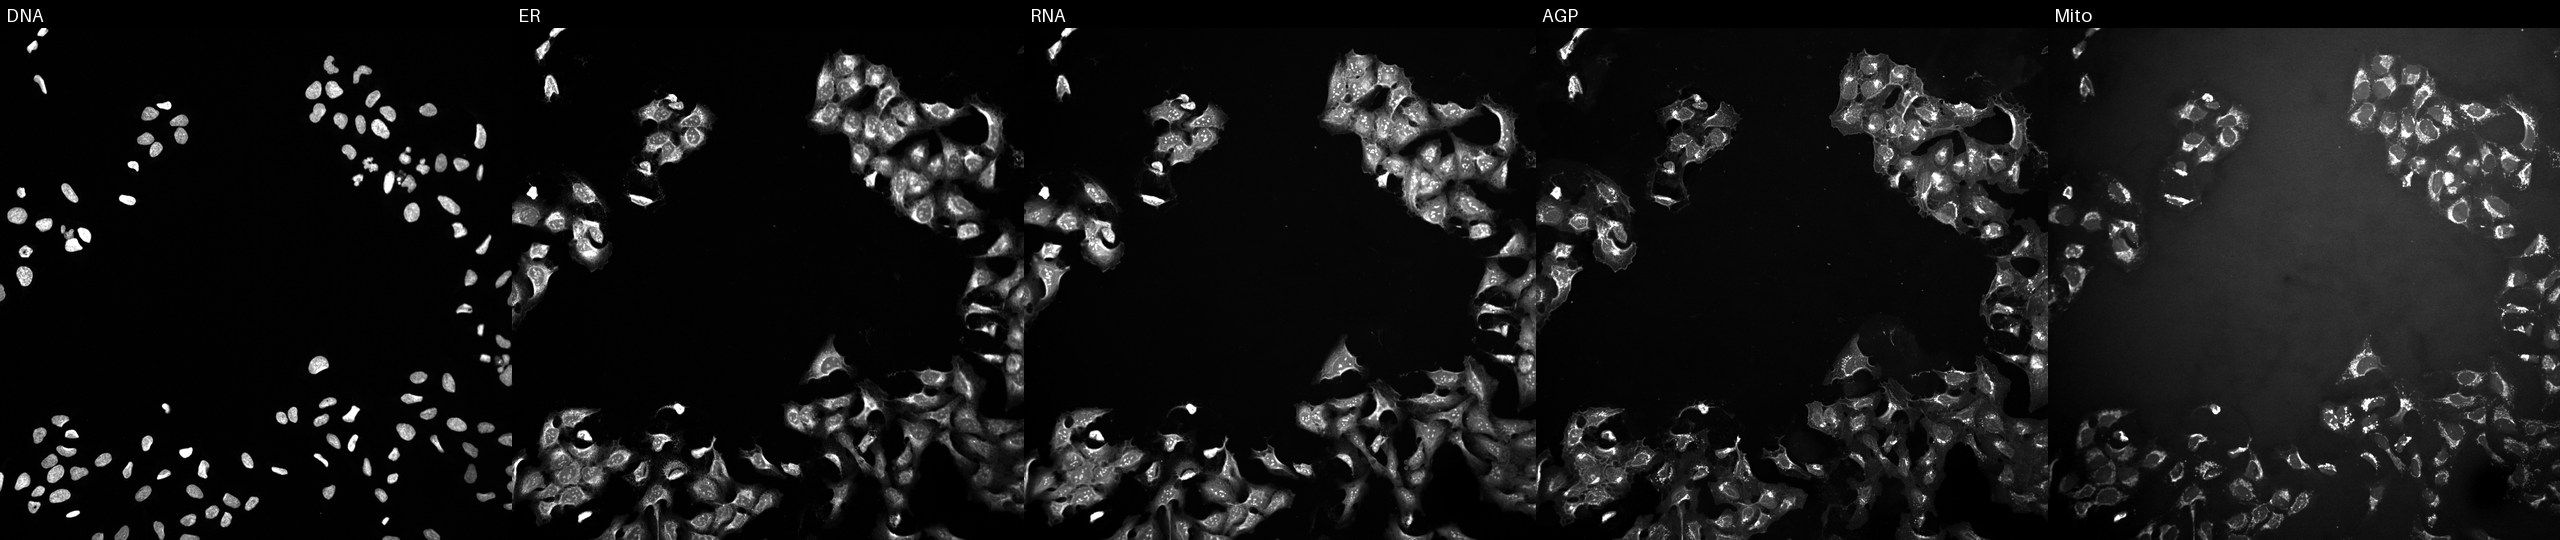
Channels (left→right): Hoechst 33342, concanavalin A, SYTO 14, phalloidin and WGA, MitoTracker. U2OS osteosarcoma cells exposed to the positive-control compound NVS-PAK1-1 (JUMP id JCP2022_064022). Cell Painting assay, JUMP-CP dataset.